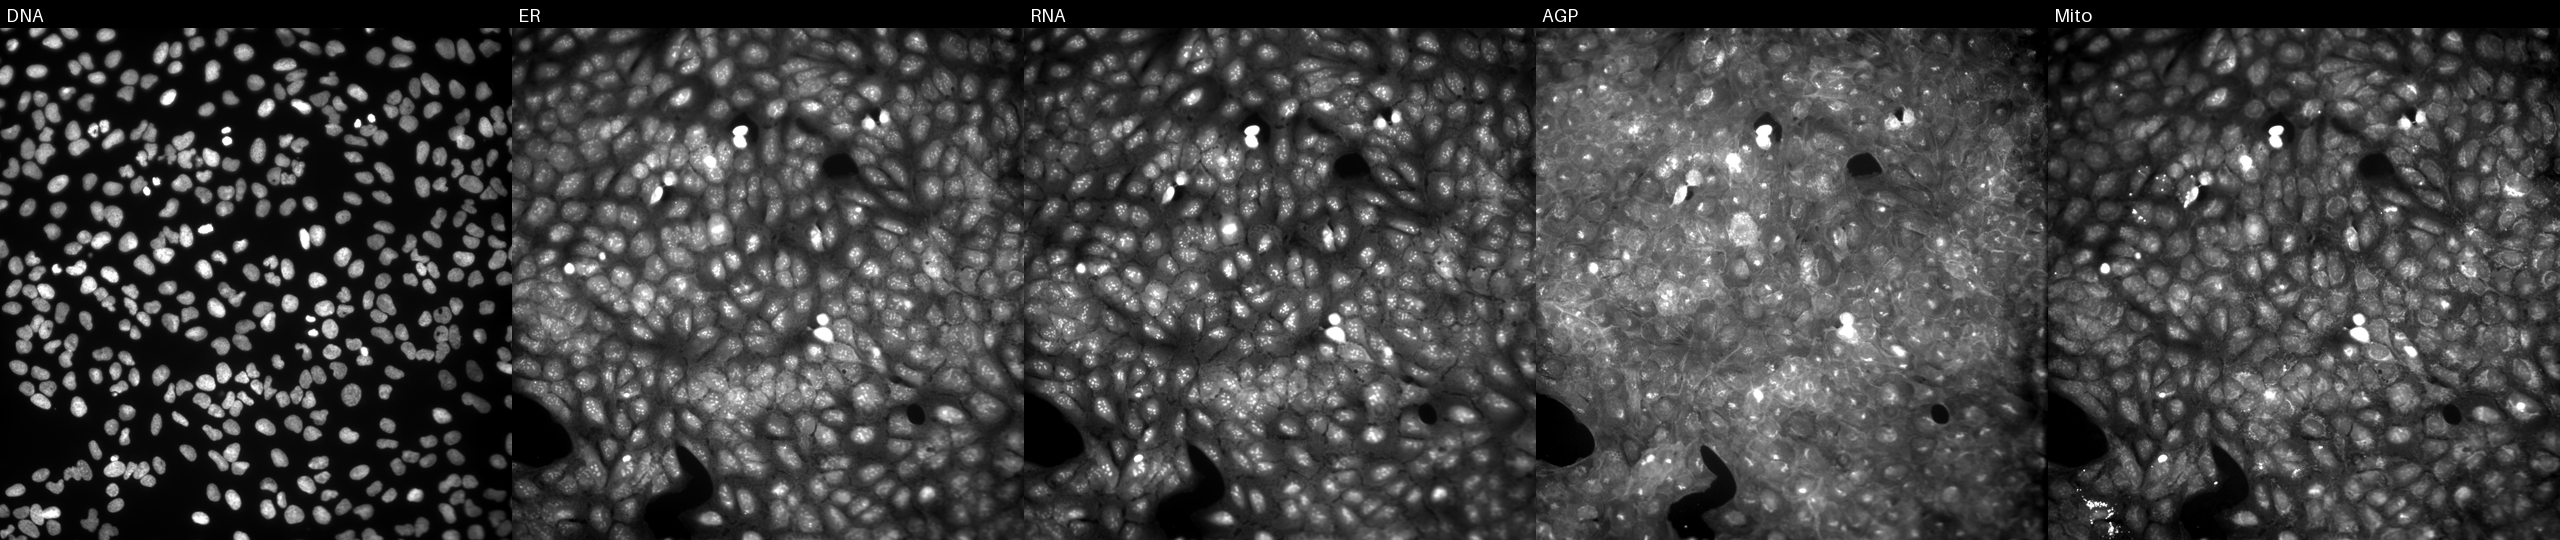
The five panels, left to right, show DNA, ER, RNA, AGP, and Mito. U2OS osteosarcoma cells perturbed with a small-molecule compound (JUMP id JCP2022_082040). Cell Painting assay, JUMP-CP dataset.